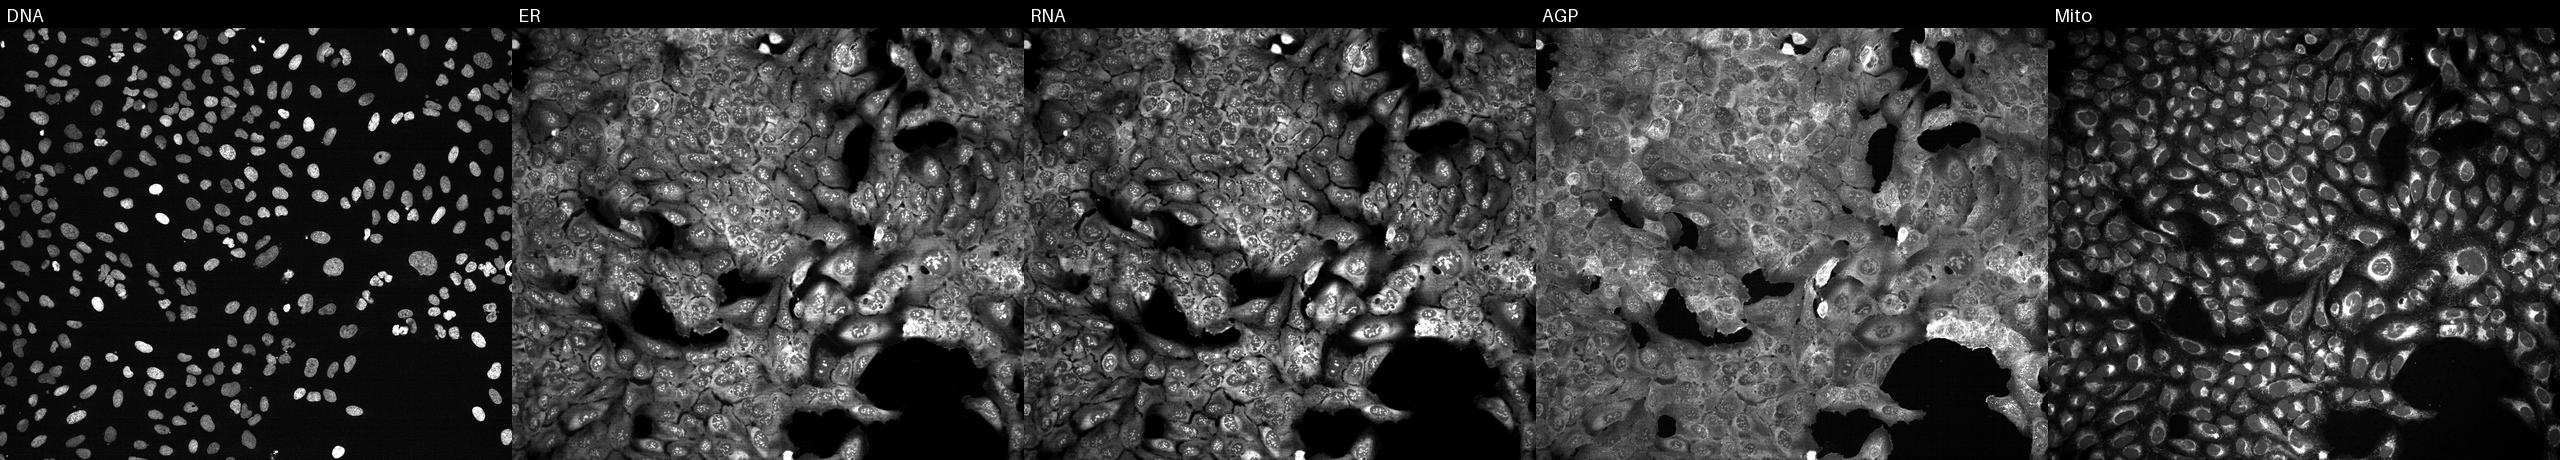
Five-channel Cell Painting image of U2OS cells with LCT knocked out by CRISPR. The five panels, left to right, show DNA, ER, RNA, AGP, and Mito. Source 13, plate CP-CC9-R3-02, well F09.